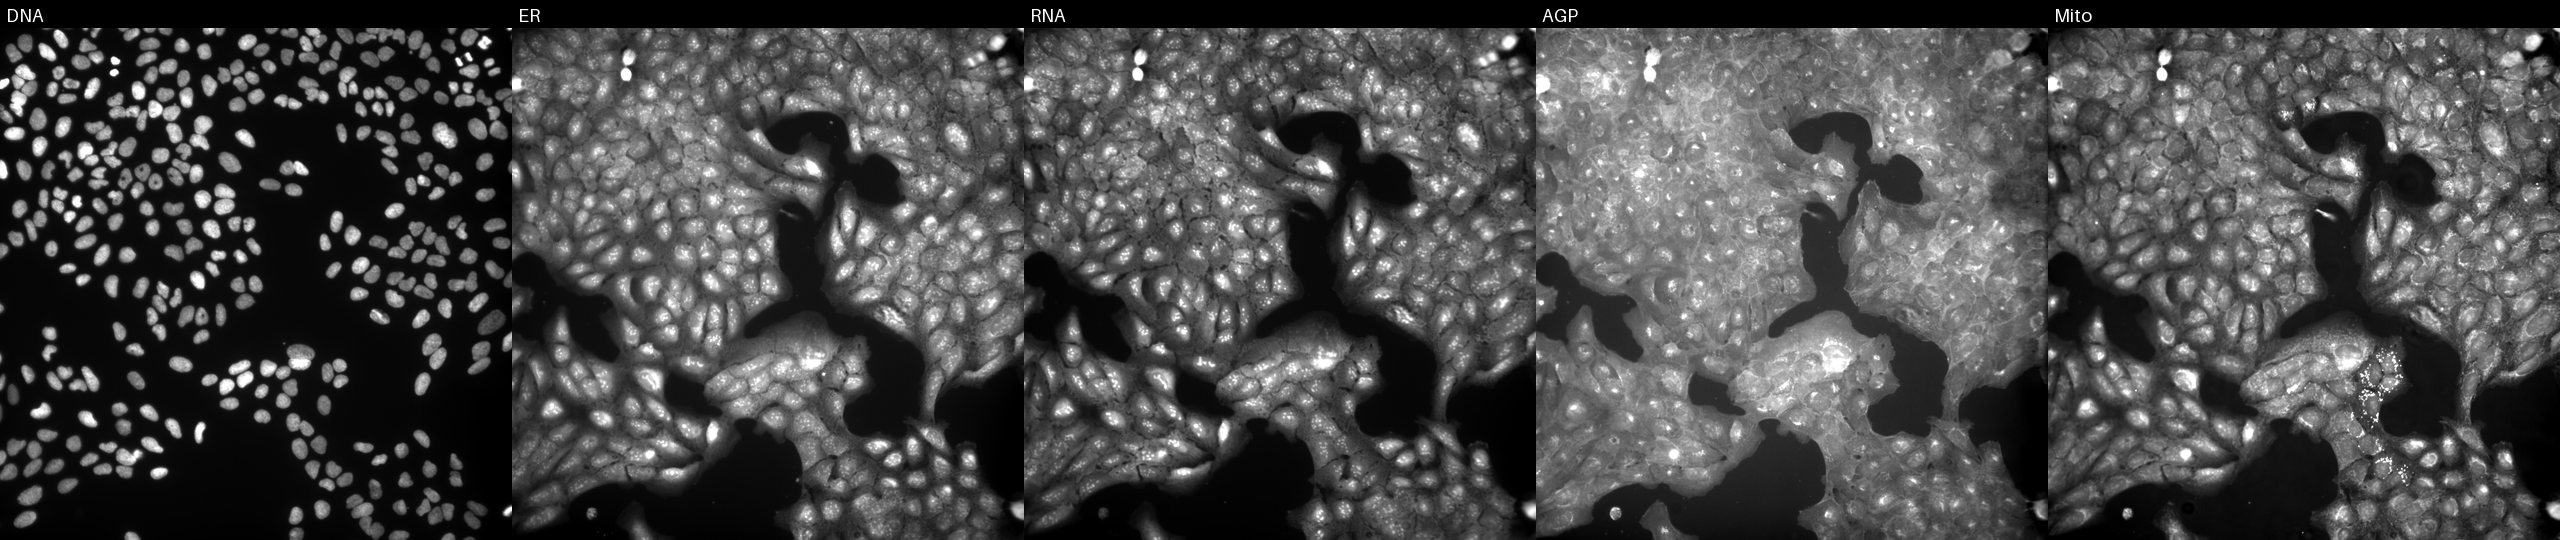
JUMP Cell Painting — COMPOUND plate. U2OS cells exposed to a small-molecule compound (InChIKey WSYGWGVDWHZQPW-UHFFFAOYSA-N) [SMILES: COc1ccc(CCNC(=O)COc2ccccc2[N+](=O)[O-])cc1OC] (JUMP id JCP2022_100961). Channels (left→right): DNA (nuclei); ER (endoplasmic reticulum); RNA (nucleoli and cytoplasmic RNA); AGP (actin cytoskeleton, Golgi, and plasma membrane); Mito (mitochondria).